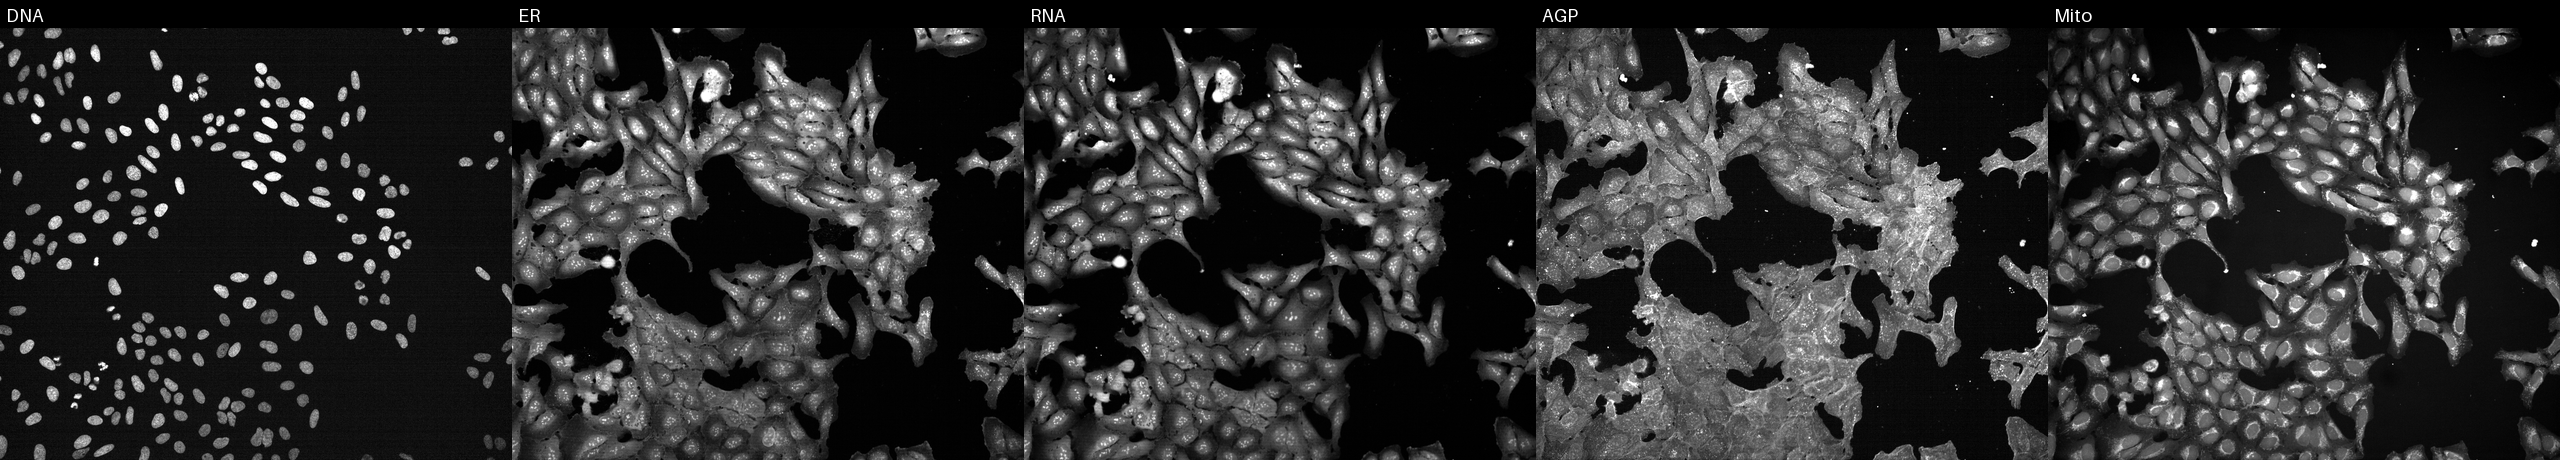
U2OS cells, Cell Painting assay, exposed to a small-molecule compound (InChIKey AUMHDRMJJNZTPB-UHFFFAOYSA-N) (JUMP id JCP2022_003951). Panels show, left to right, DNA (nuclei); ER (endoplasmic reticulum); RNA (nucleoli and cytoplasmic RNA); AGP (actin cytoskeleton, Golgi, and plasma membrane); Mito (mitochondria). Each panel is percentile-stretched 16-bit fluorescence. Source 7, plate CP2-SC1-25, well N09.